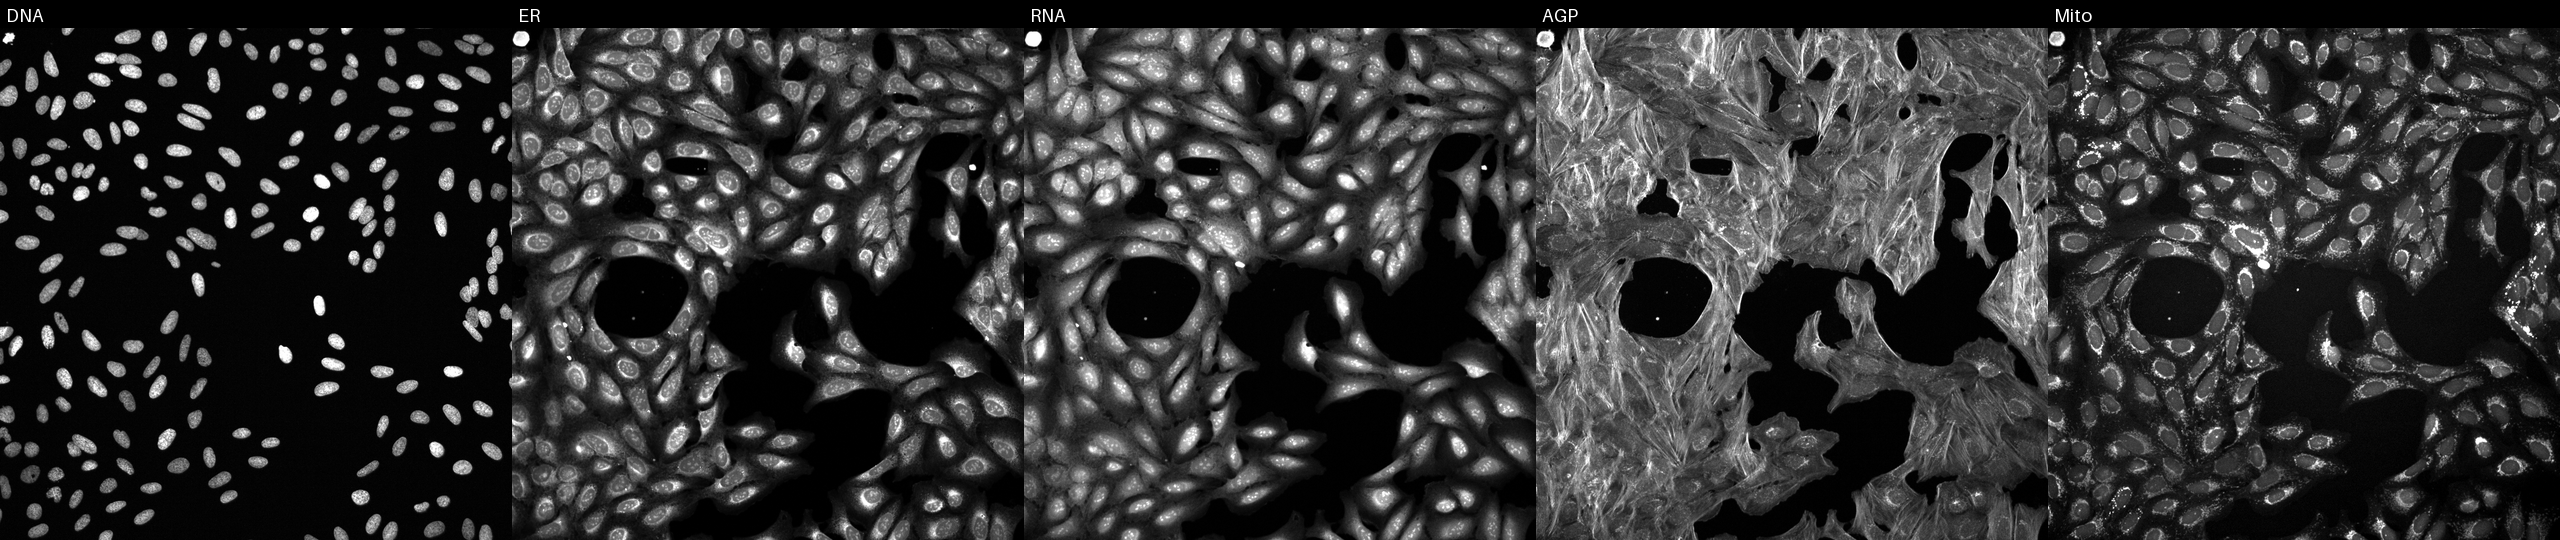
This image strip shows the five Cell Painting channels for a single field of U2OS cells perturbed with a small-molecule compound (InChIKey JGFZNORIPJIDIX-UHFFFAOYSA-N) [SMILES: c1ccc(-c2nnc(N3CCCCC3)c3nn(-c4ccccc4)c(-c4ccccc4)c23)cc1] (JUMP id JCP2022_039595). Channels (left→right): DNA (nuclei); ER (endoplasmic reticulum); RNA (nucleoli and cytoplasmic RNA); AGP (actin cytoskeleton, Golgi, and plasma membrane); Mito (mitochondria).